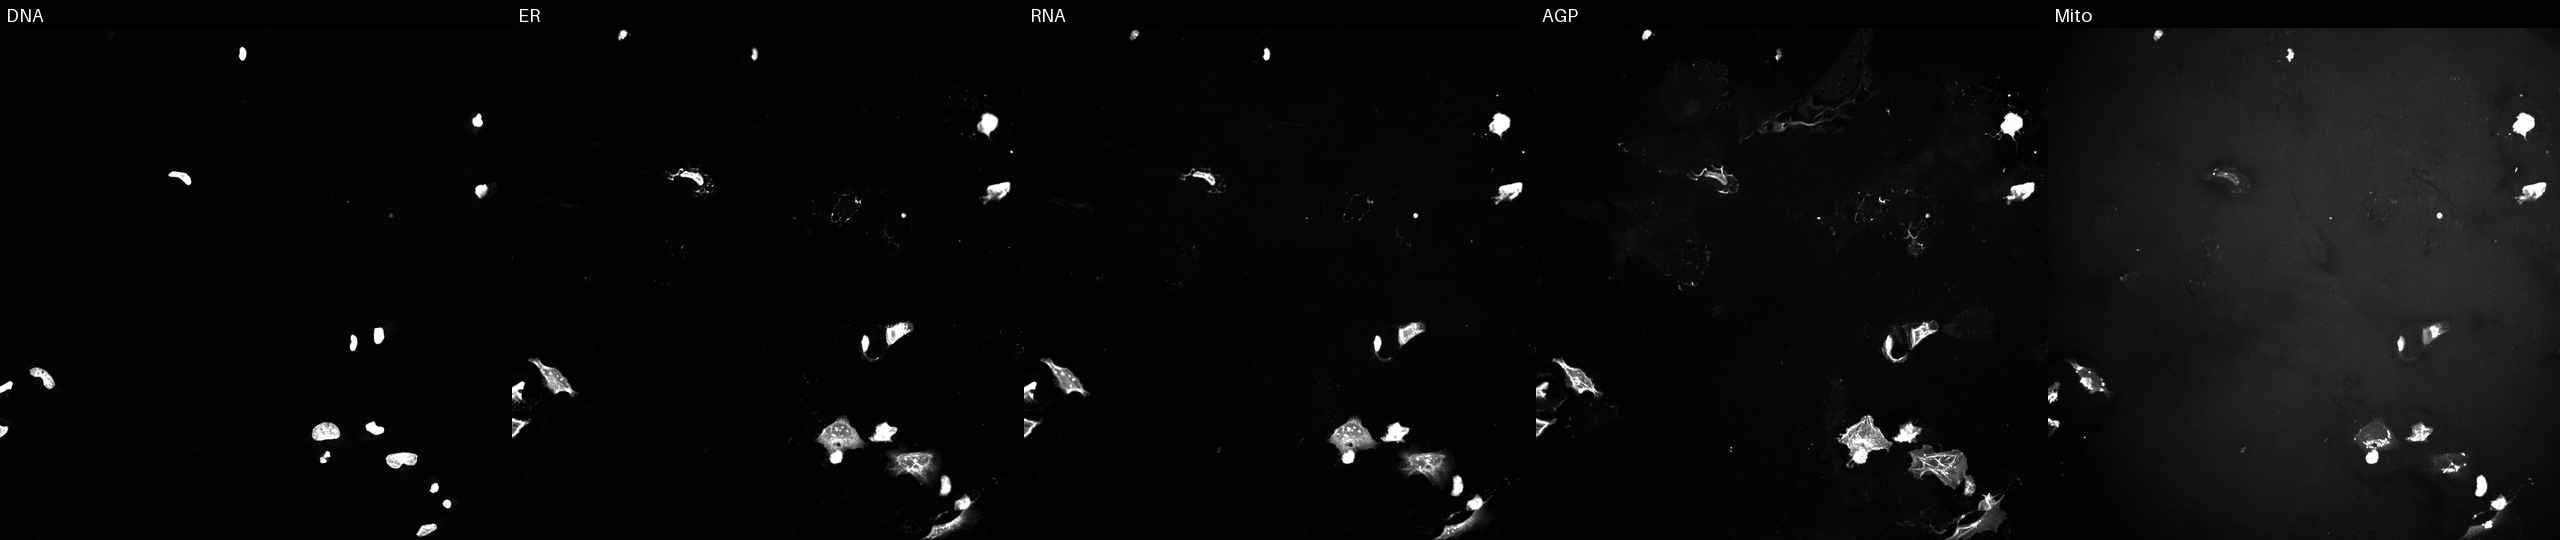
High-content fluorescence microscopy (Cell Painting). Cell line: U2OS. Perturbation: exposed to a small-molecule compound (JUMP id JCP2022_091373). The five panels, left to right, show DNA, ER, RNA, AGP, and Mito.